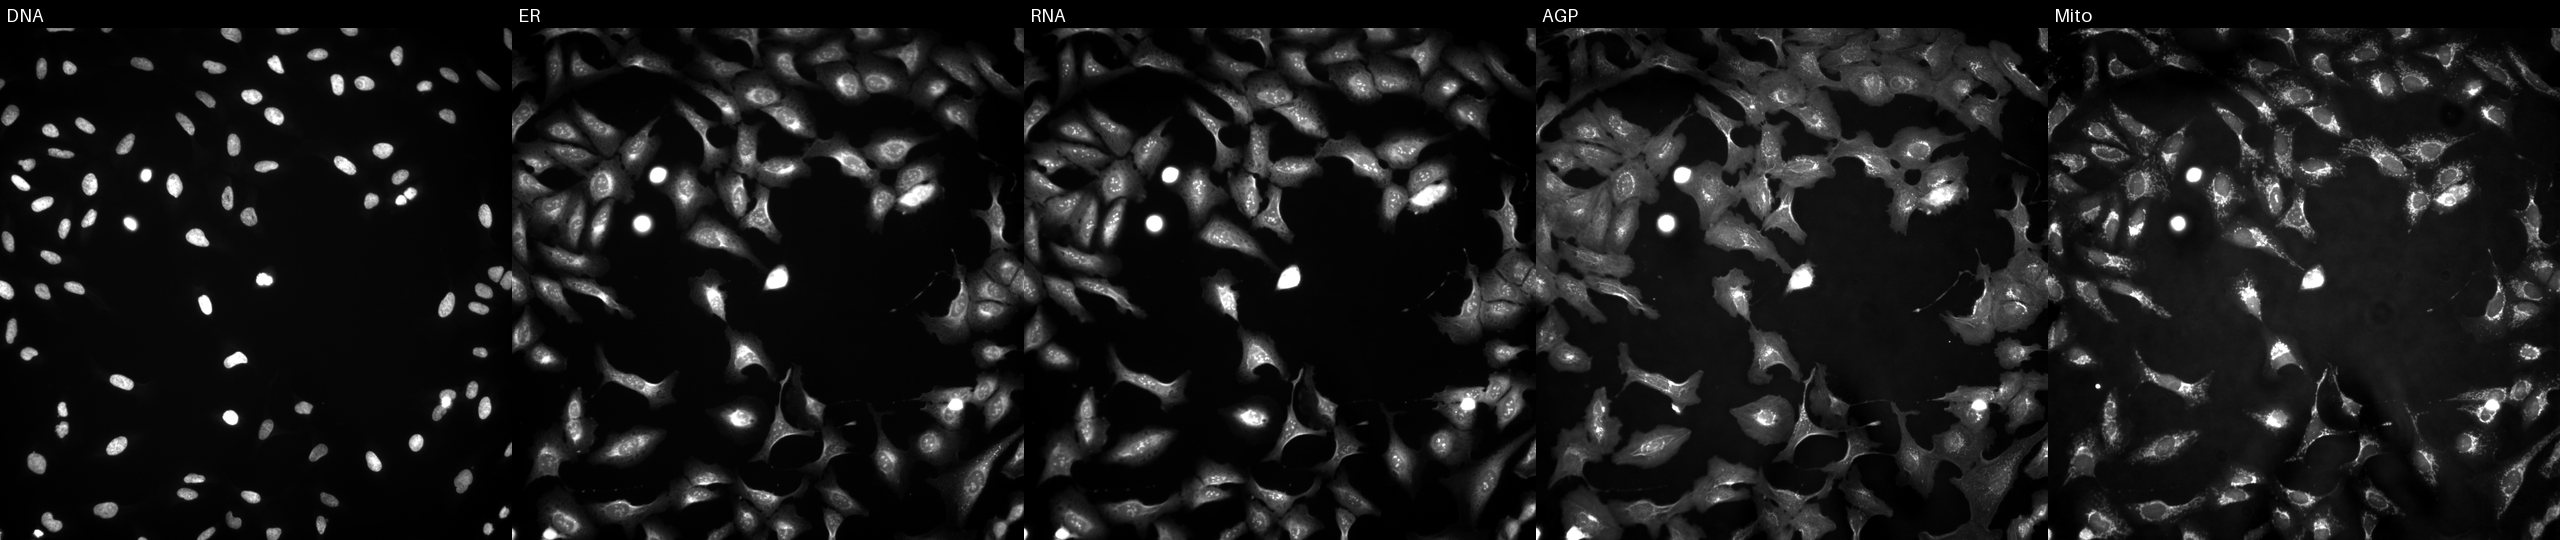
High-content fluorescence microscopy (Cell Painting). Cell line: U2OS. Perturbation: transduced with an ORF construct for B9D2. Panels show, left to right, Hoechst 33342, concanavalin A, SYTO 14, phalloidin and WGA, MitoTracker. Source 4, plate BR00121543, well B16.